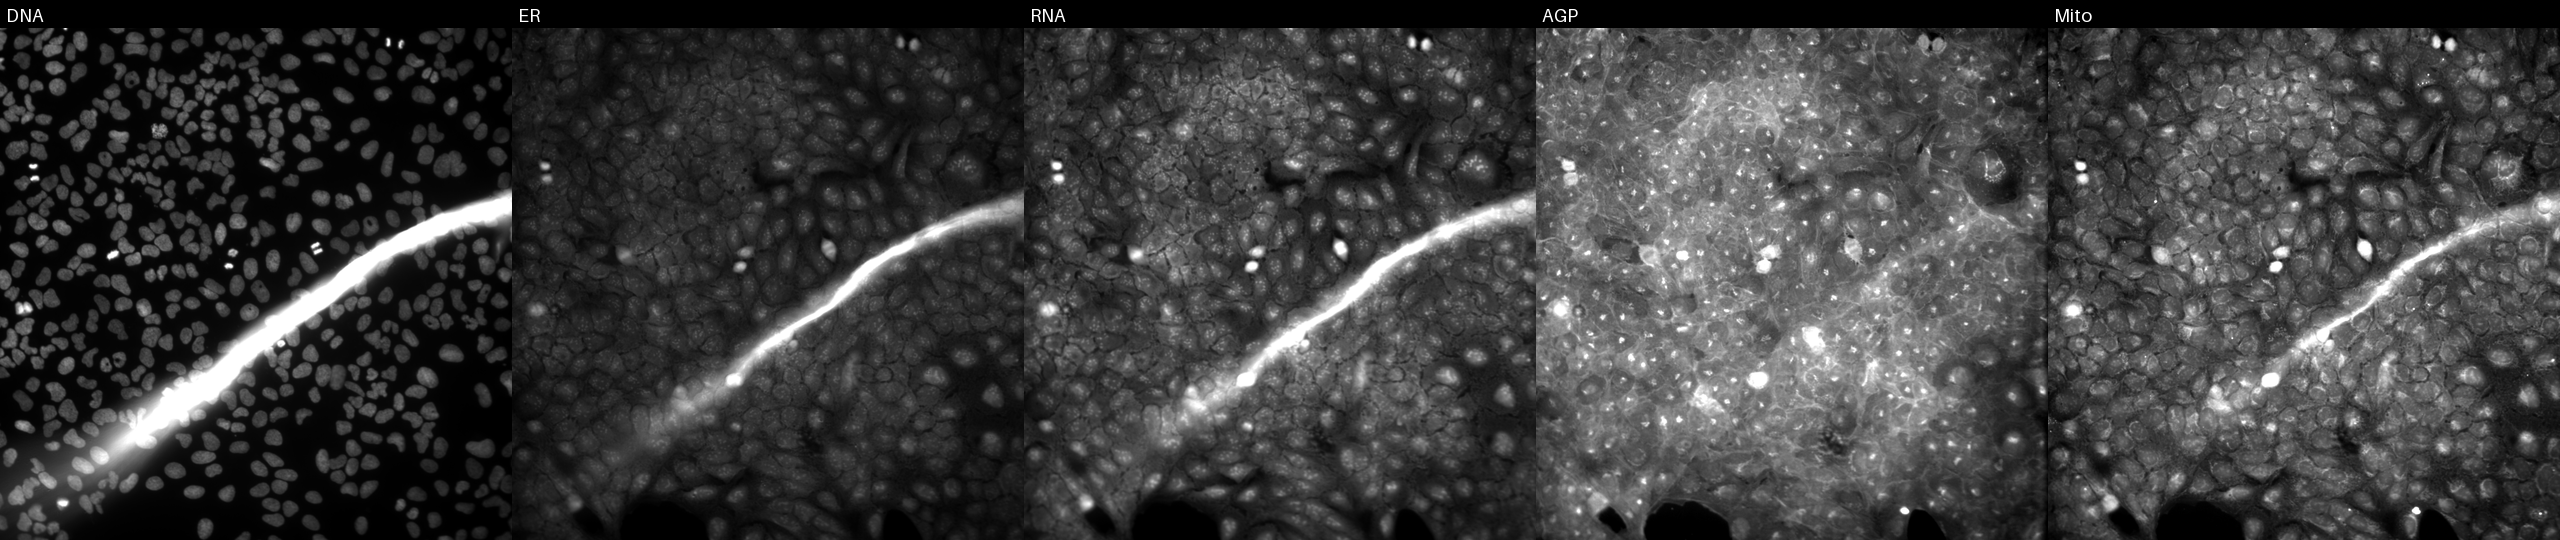
The five panels, left to right, show Hoechst 33342, concanavalin A, SYTO 14, phalloidin and WGA, MitoTracker. U2OS osteosarcoma cells exposed to a small-molecule compound (InChIKey BUZHKGXZGKMOHM-UHFFFAOYSA-N) (JUMP id JCP2022_008848). Cell Painting assay, JUMP-CP dataset.